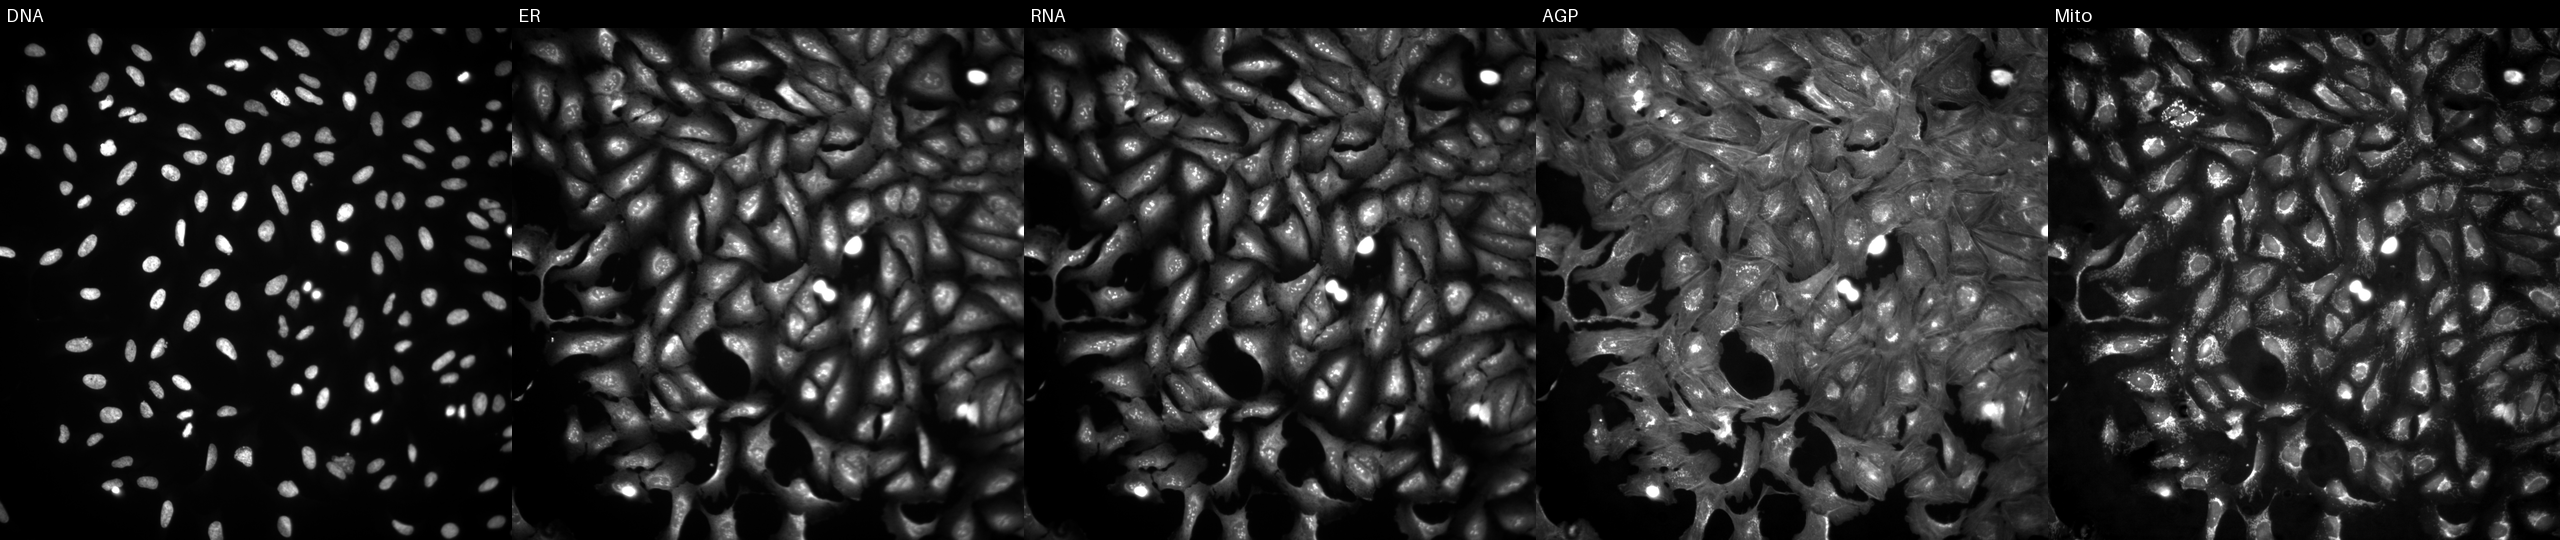
U2OS cells, Cell Painting assay, overexpressing SPRR2A via ORF transduction. Panels show, left to right, Hoechst 33342, concanavalin A, SYTO 14, phalloidin and WGA, MitoTracker. Each panel is percentile-stretched 16-bit fluorescence.